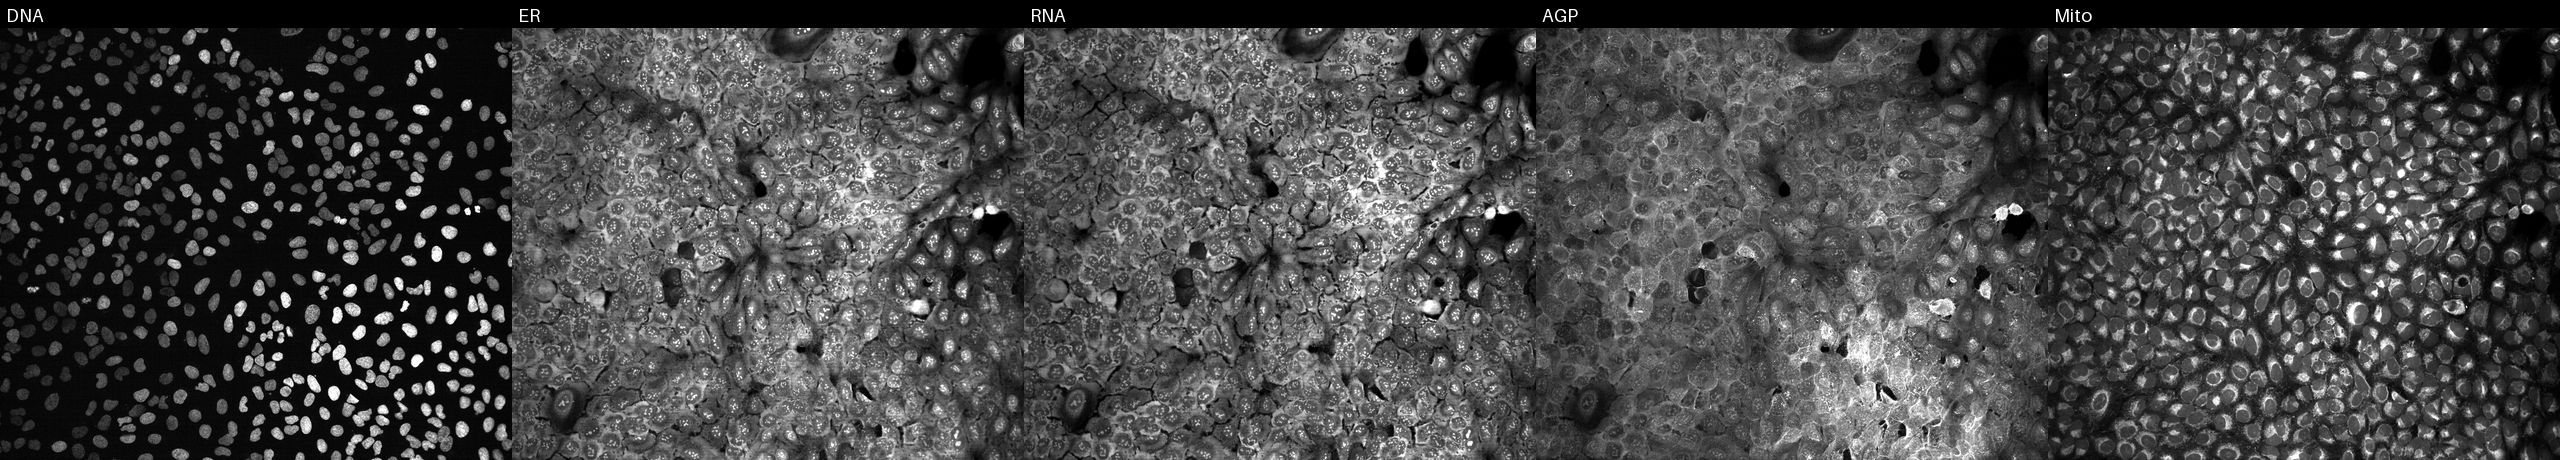
U2OS cells, Cell Painting assay, following CRISPR knockout of PPCDC (JUMP id JCP2022_805401). Channels (left→right): DNA, ER, RNA, AGP, and Mito. Each panel is percentile-stretched 16-bit fluorescence.